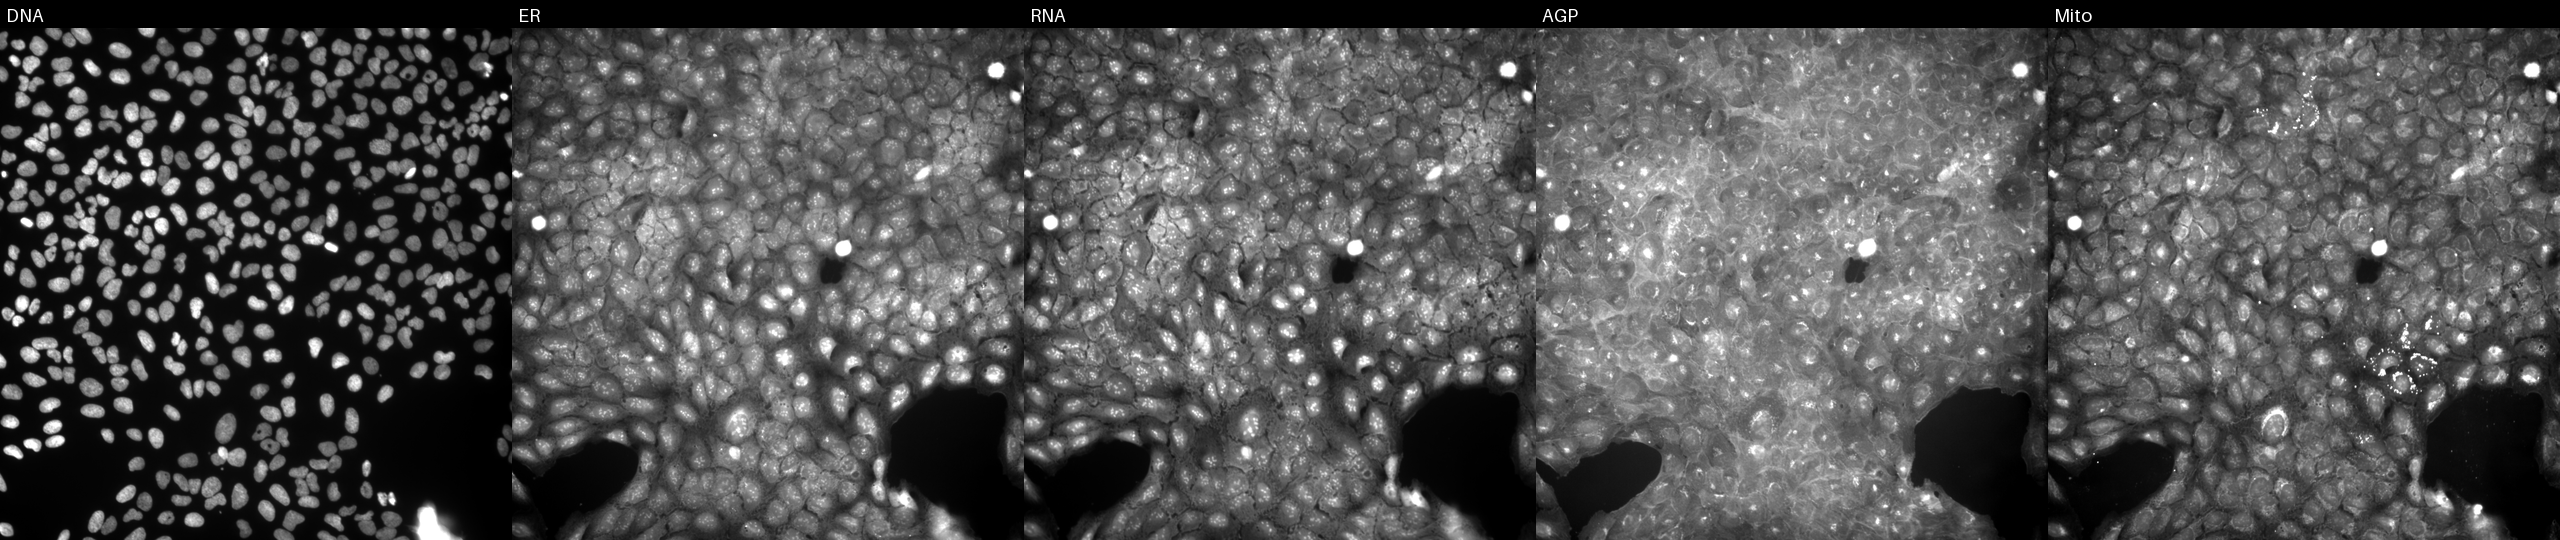
From left to right: DNA (nuclei); ER (endoplasmic reticulum); RNA (nucleoli and cytoplasmic RNA); AGP (actin cytoskeleton, Golgi, and plasma membrane); Mito (mitochondria). U2OS osteosarcoma cells exposed to a small-molecule compound. Cell Painting assay, JUMP-CP dataset. Source 9, plate GR00003381, well P30.